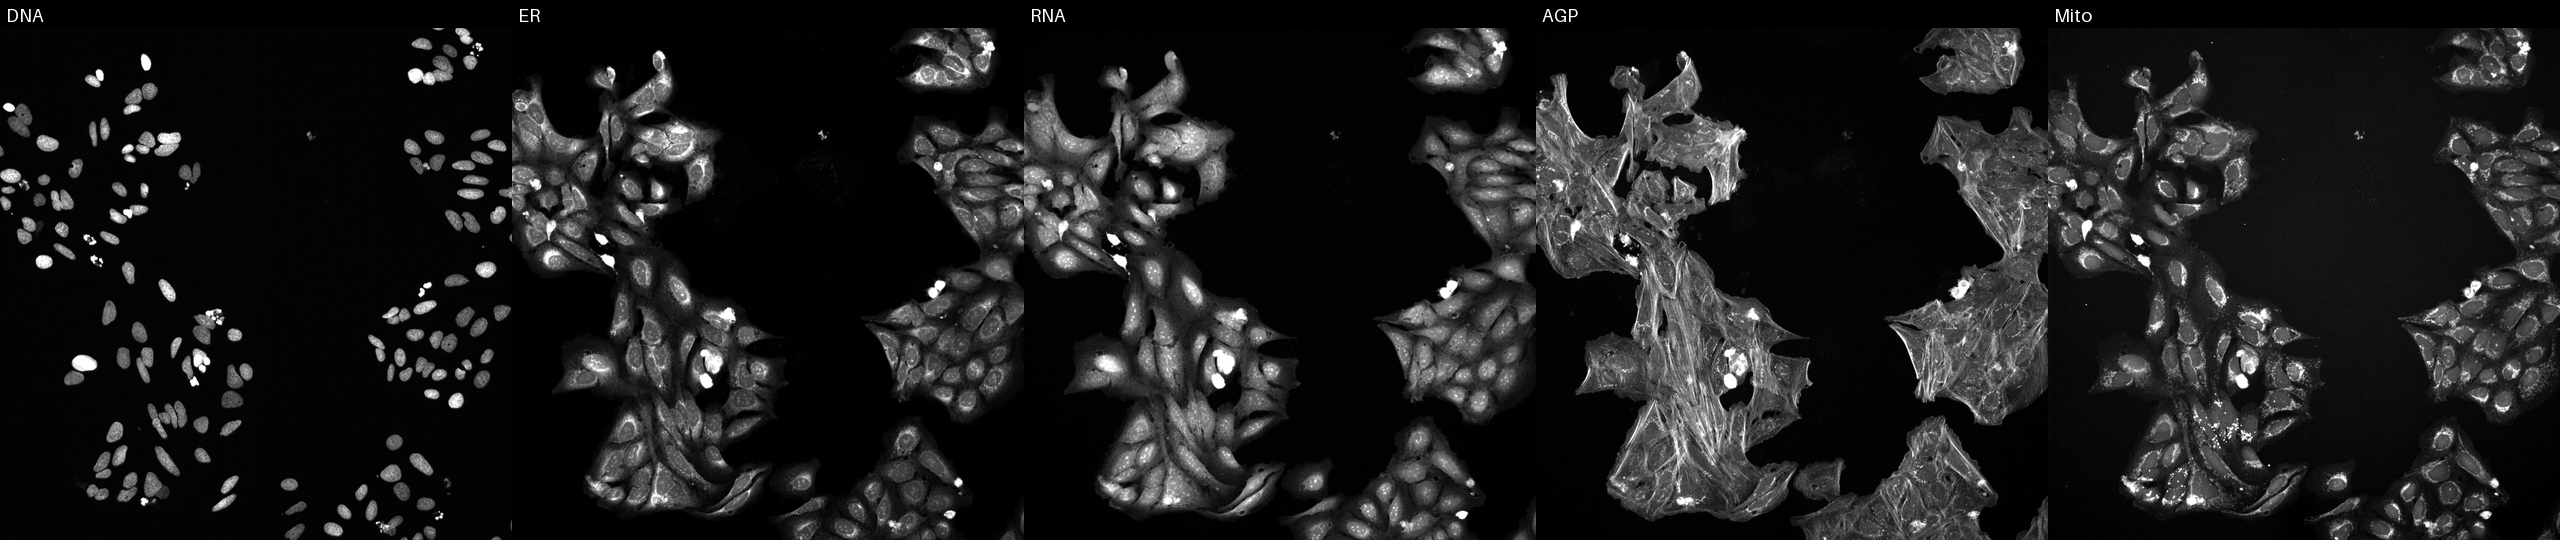
From left to right: DNA (nuclei); ER (endoplasmic reticulum); RNA (nucleoli and cytoplasmic RNA); AGP (actin cytoskeleton, Golgi, and plasma membrane); Mito (mitochondria). U2OS osteosarcoma cells treated with a small-molecule compound. Cell Painting assay, JUMP-CP dataset.